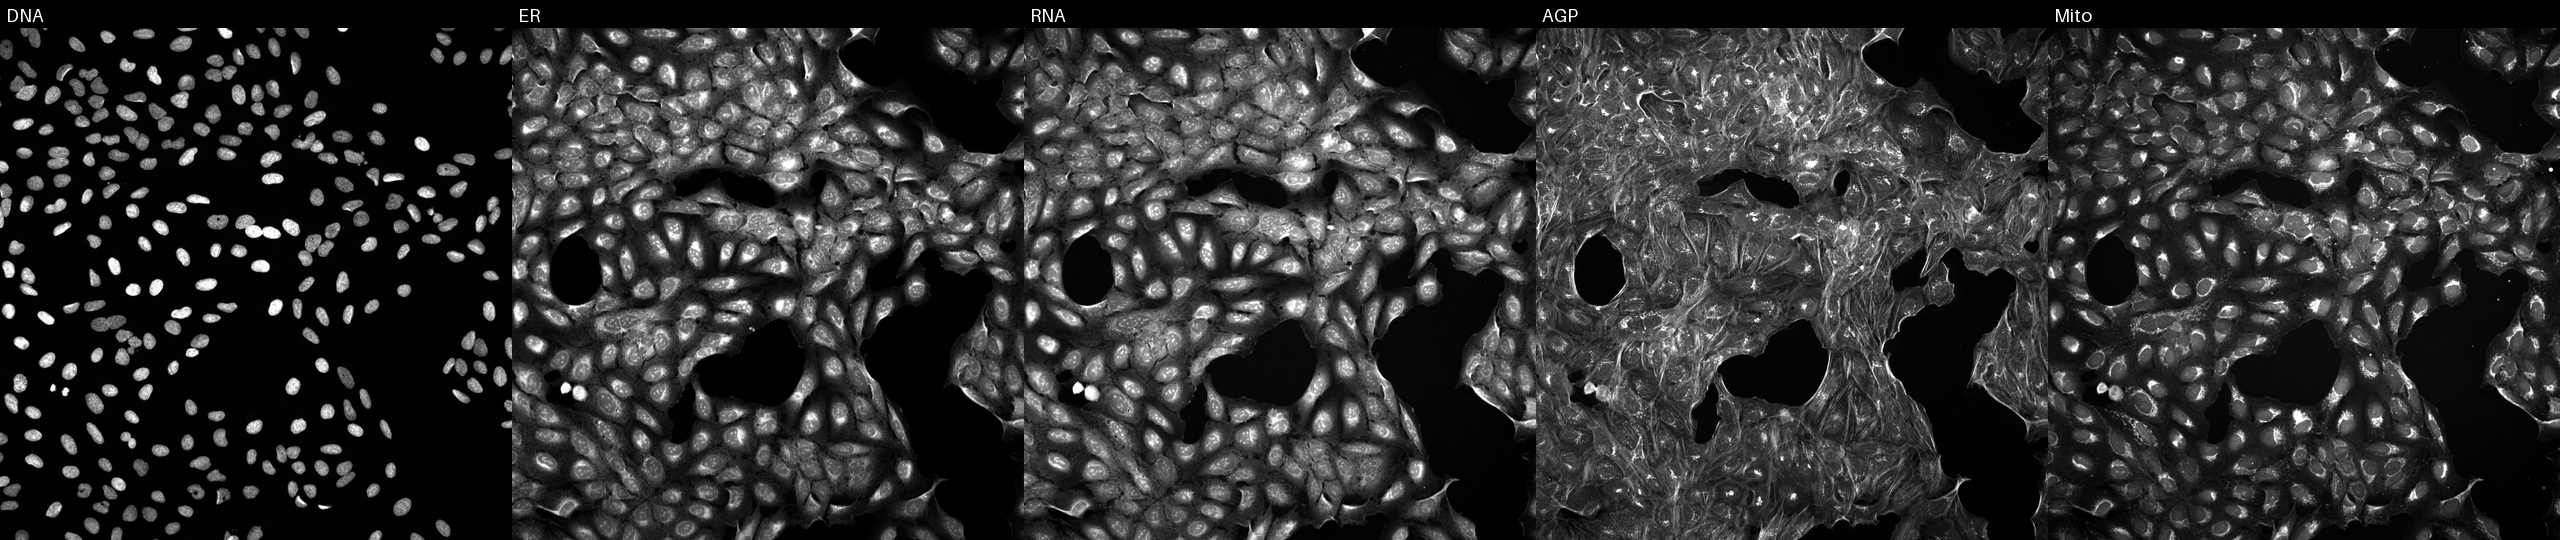
High-content fluorescence microscopy (Cell Painting). Cell line: U2OS. Perturbation: treated with a small-molecule compound (InChIKey PZBPKYOVPCNPJY-UHFFFAOYSA-N) [SMILES: C=CCOC(Cn1ccnc1)c1ccc(Cl)cc1Cl] (JUMP id JCP2022_071910). From left to right: Hoechst 33342, concanavalin A, SYTO 14, phalloidin and WGA, MitoTracker. Source 5, plate ACPJUM051, well J10.